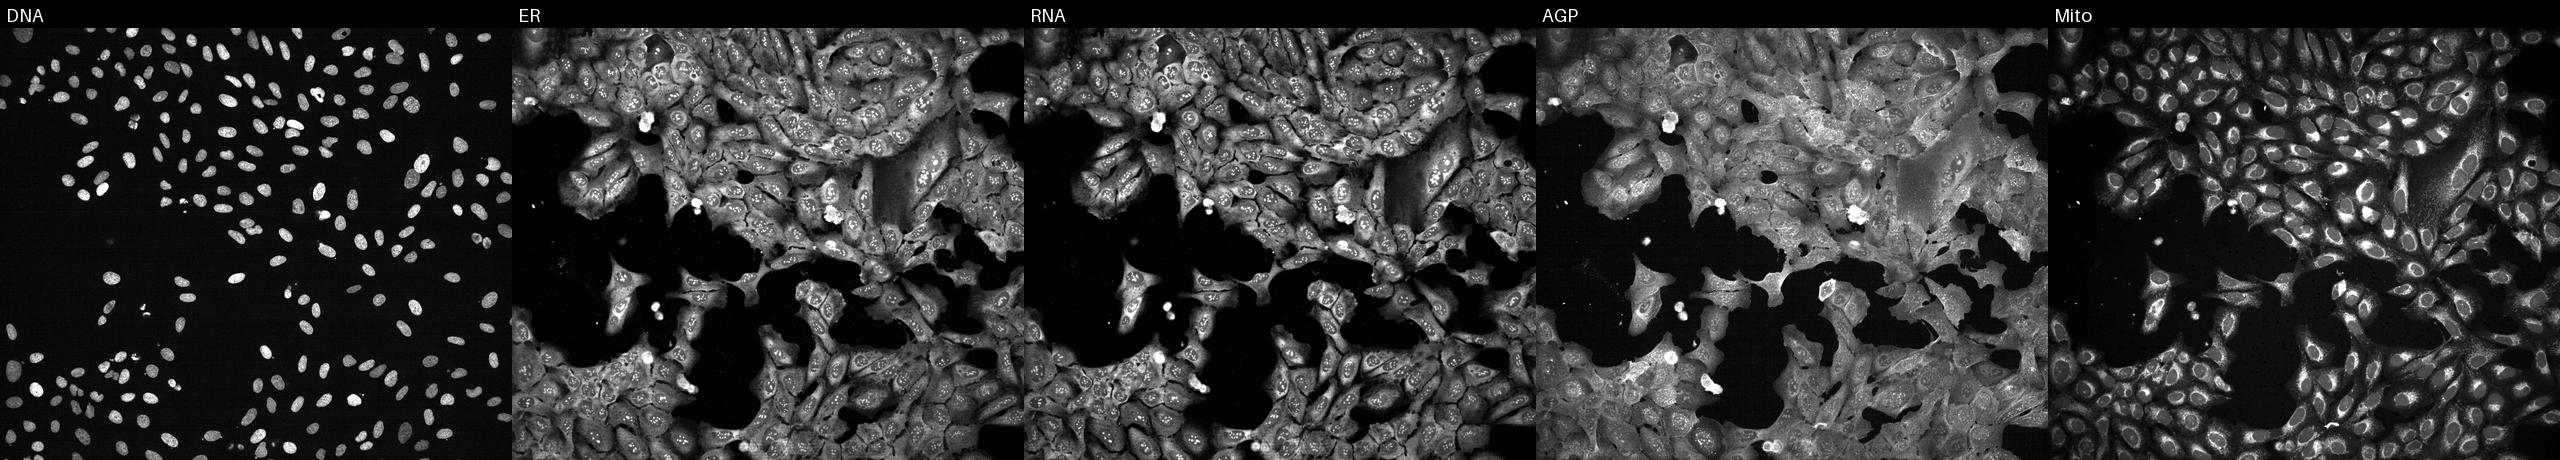
This image strip shows the five Cell Painting channels for a single field of U2OS cells following CRISPR knockout of NPL (JUMP id JCP2022_804661). From left to right: Hoechst 33342, concanavalin A, SYTO 14, phalloidin and WGA, MitoTracker. Source 13, plate CP-CC9-R2-02, well K15.